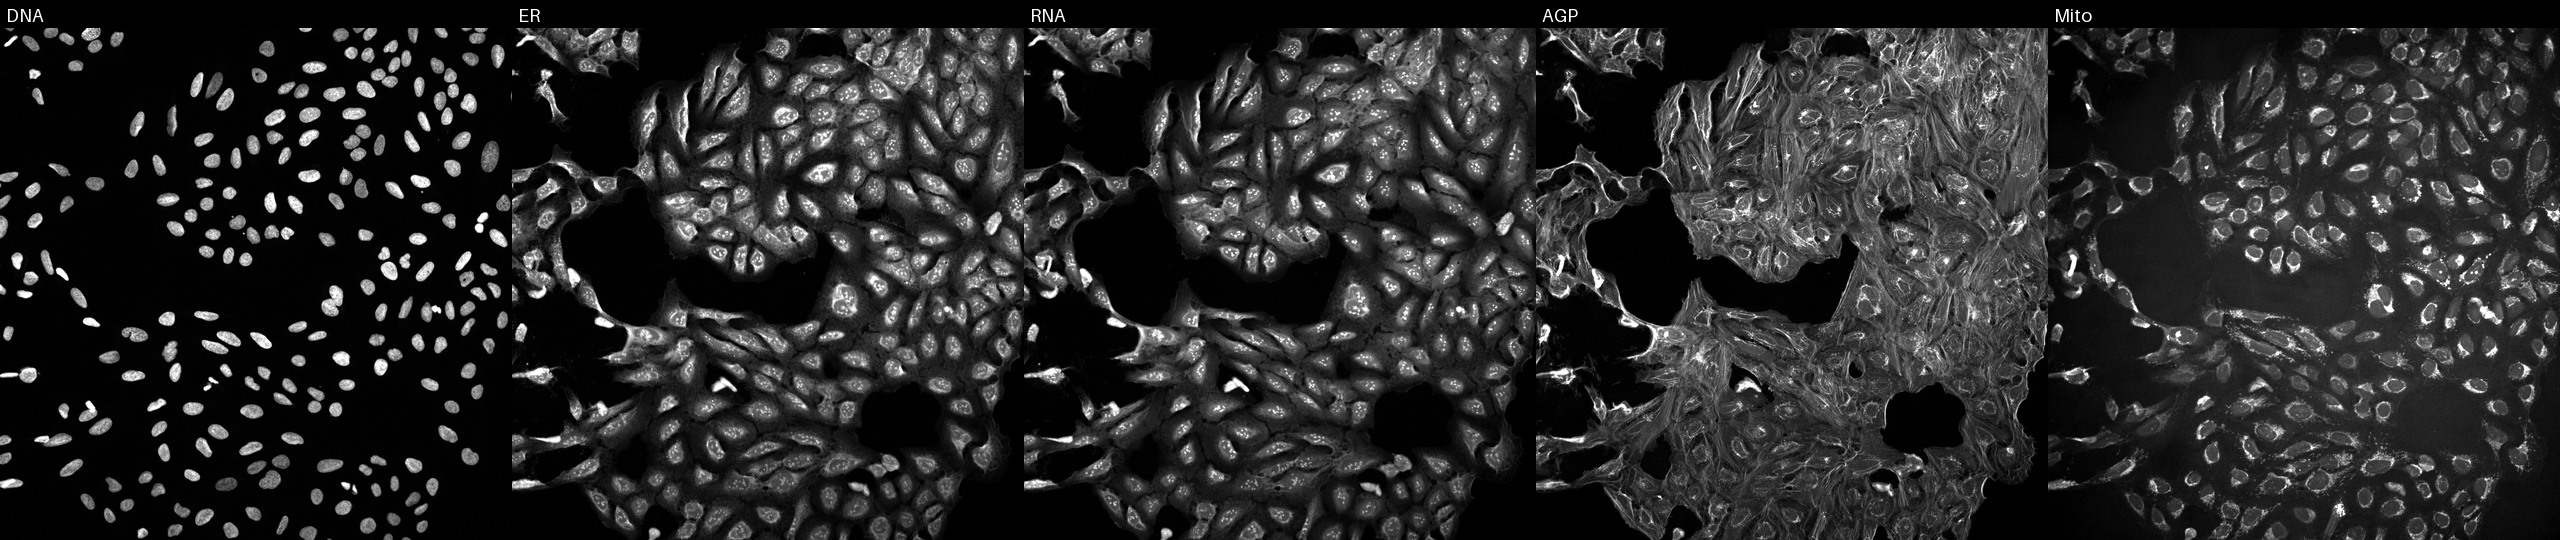
U2OS cells, Cell Painting assay, treated with a small-molecule compound (InChIKey LPYXWGMUVRGUOY-UHFFFAOYSA-N) (JUMP id JCP2022_050997). The five panels, left to right, show DNA (nuclei); ER (endoplasmic reticulum); RNA (nucleoli and cytoplasmic RNA); AGP (actin cytoskeleton, Golgi, and plasma membrane); Mito (mitochondria). Each panel is percentile-stretched 16-bit fluorescence.